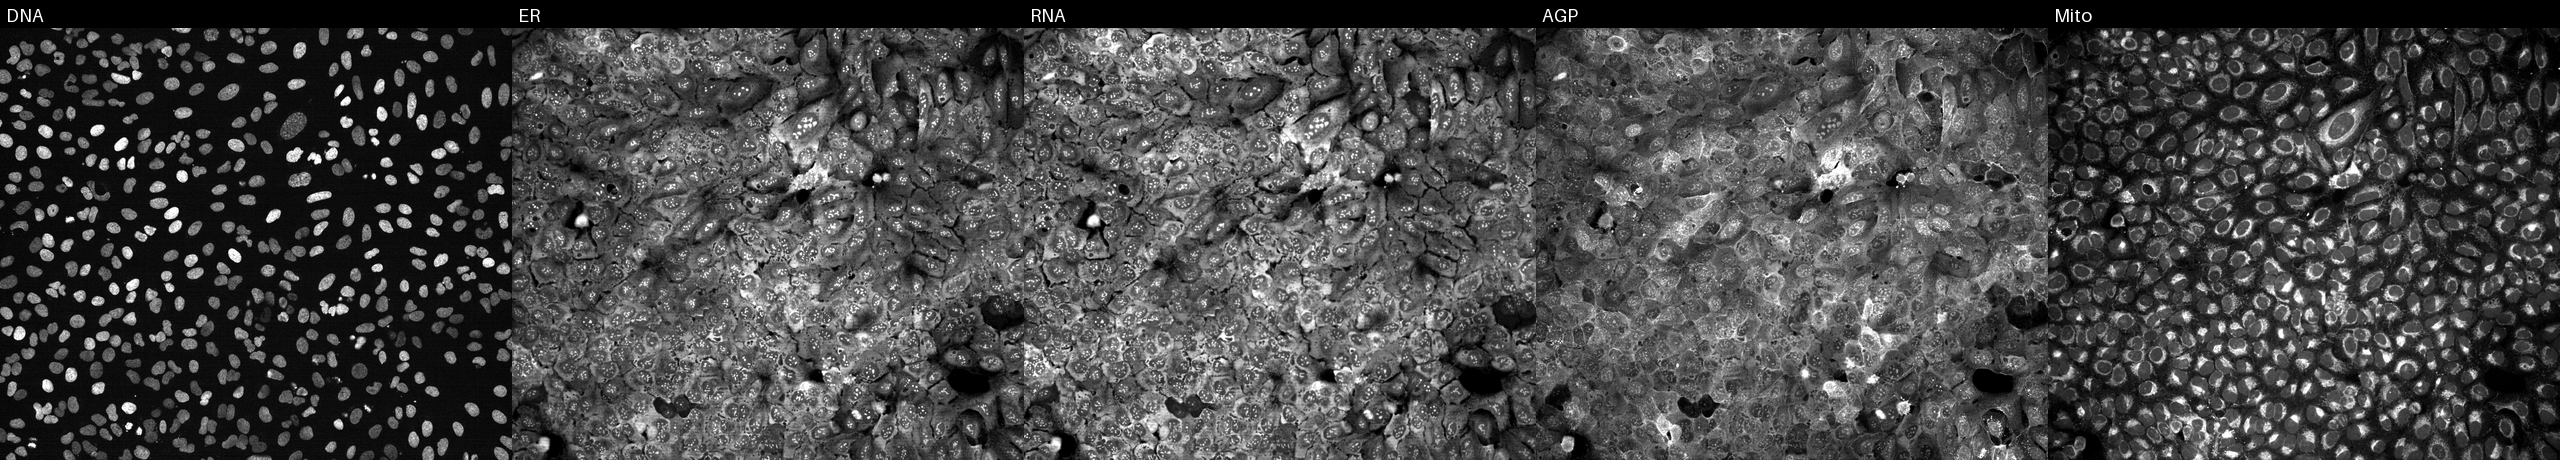
Channels (left→right): Hoechst 33342, concanavalin A, SYTO 14, phalloidin and WGA, MitoTracker. U2OS osteosarcoma cells CRISPR-edited to disrupt SERPINC1 (JUMP id JCP2022_806282). Cell Painting assay, JUMP-CP dataset.